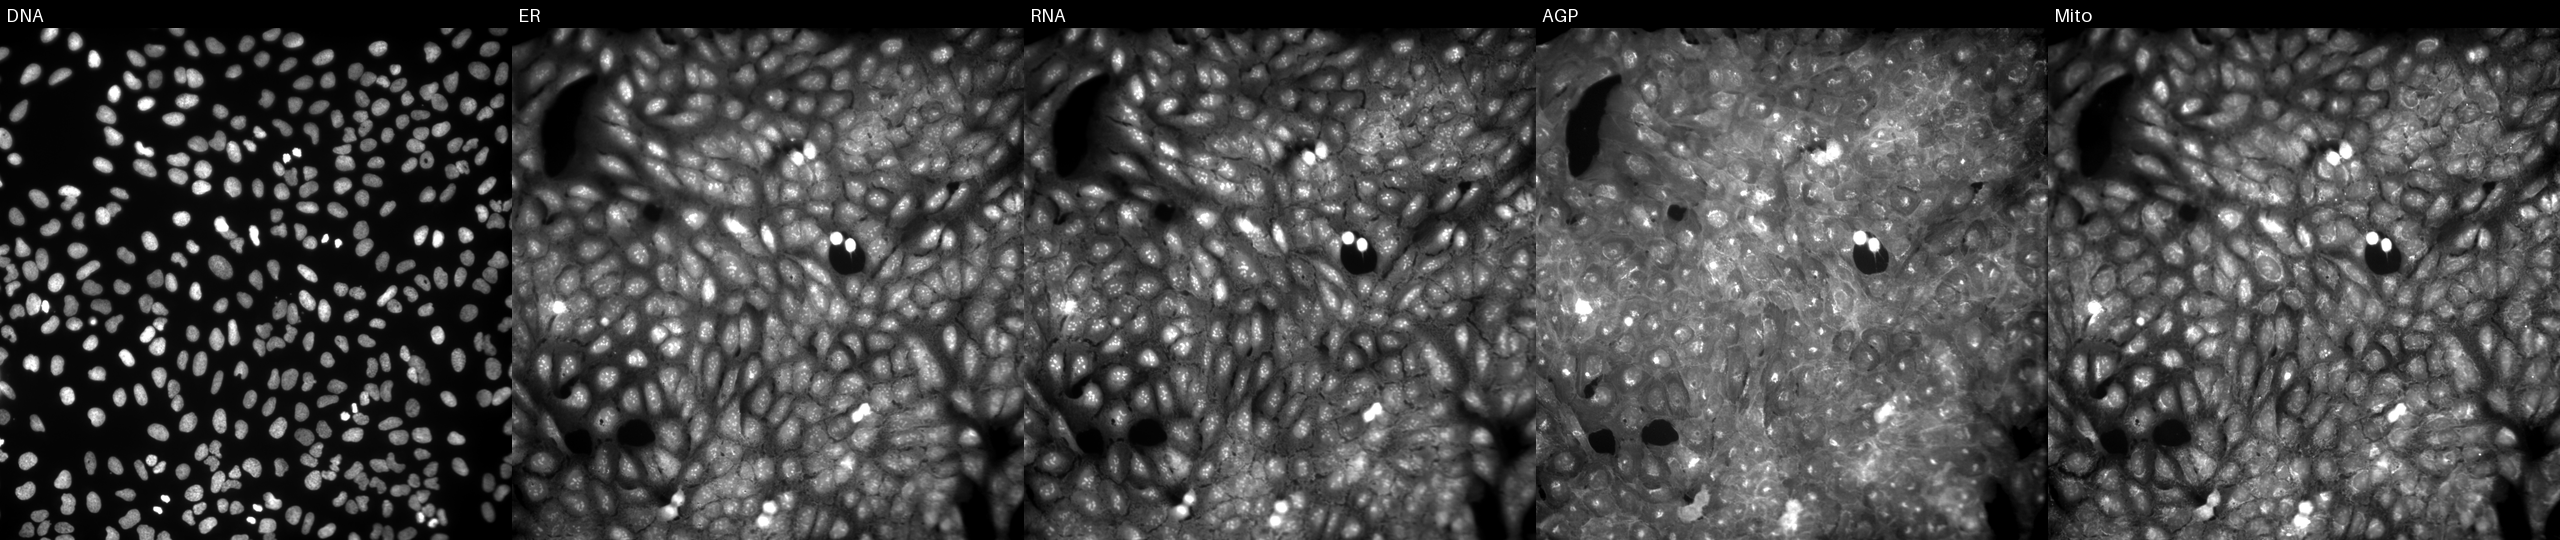
This image strip shows the five Cell Painting channels for a single field of U2OS cells perturbed with a small-molecule compound (InChIKey DJNUOPNMJSYQLW-UHFFFAOYSA-N) (JUMP id JCP2022_016315). The five panels, left to right, show DNA, ER, RNA, AGP, and Mito. Source 9, plate GR00003381, well Z41.